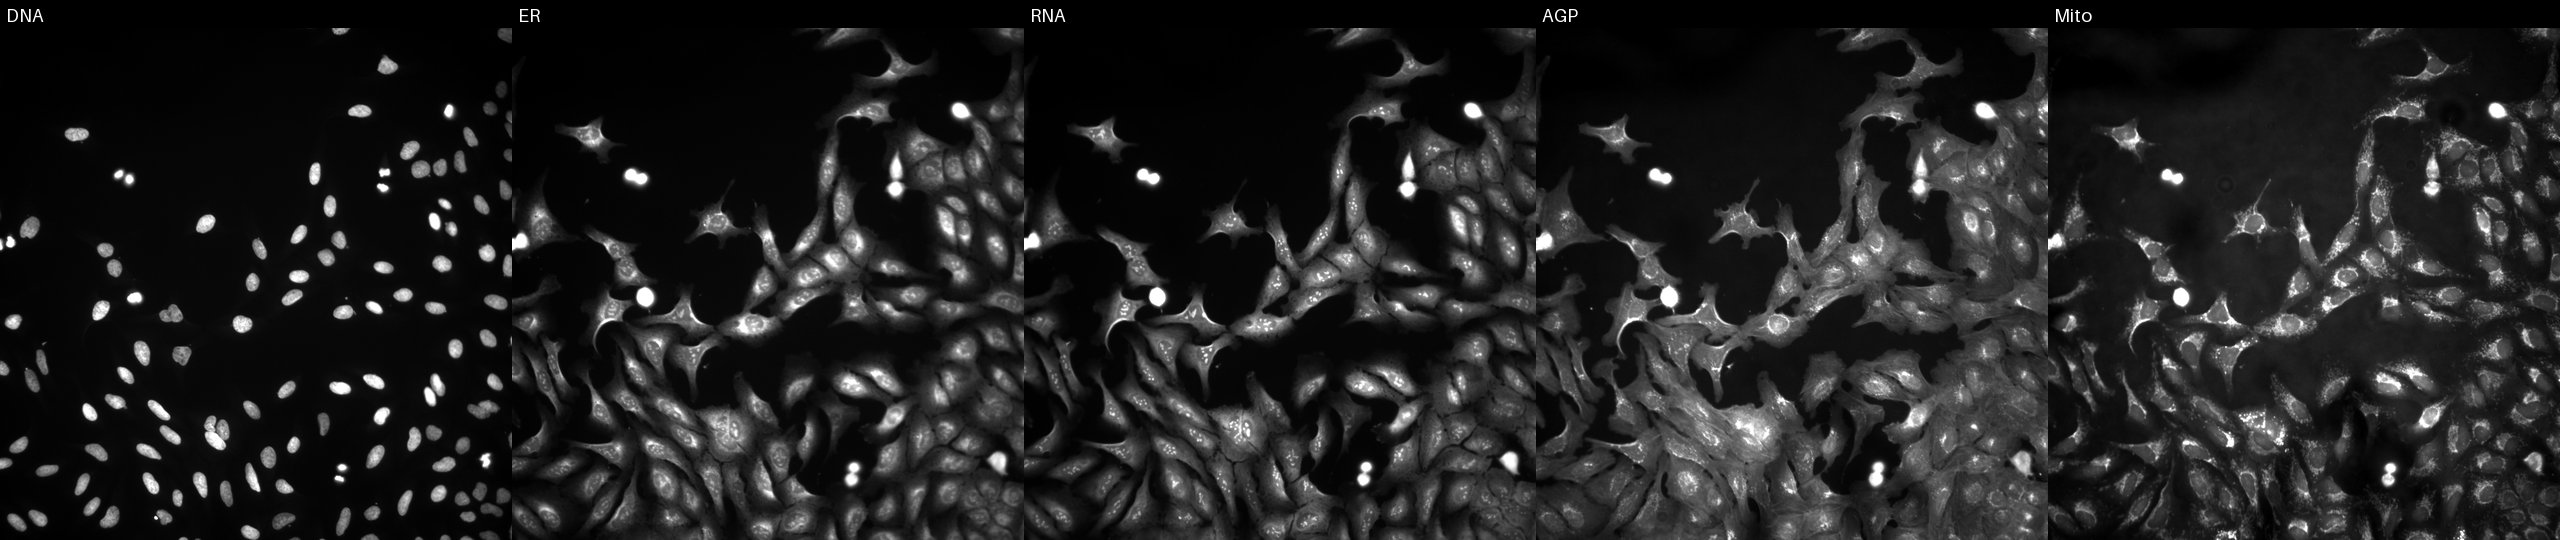
High-content fluorescence microscopy (Cell Painting). Cell line: U2OS. Perturbation: exposed to the positive-control compound quinidine. Channels (left→right): DNA, ER, RNA, AGP, and Mito. Source 4, plate BR00121543, well P23.